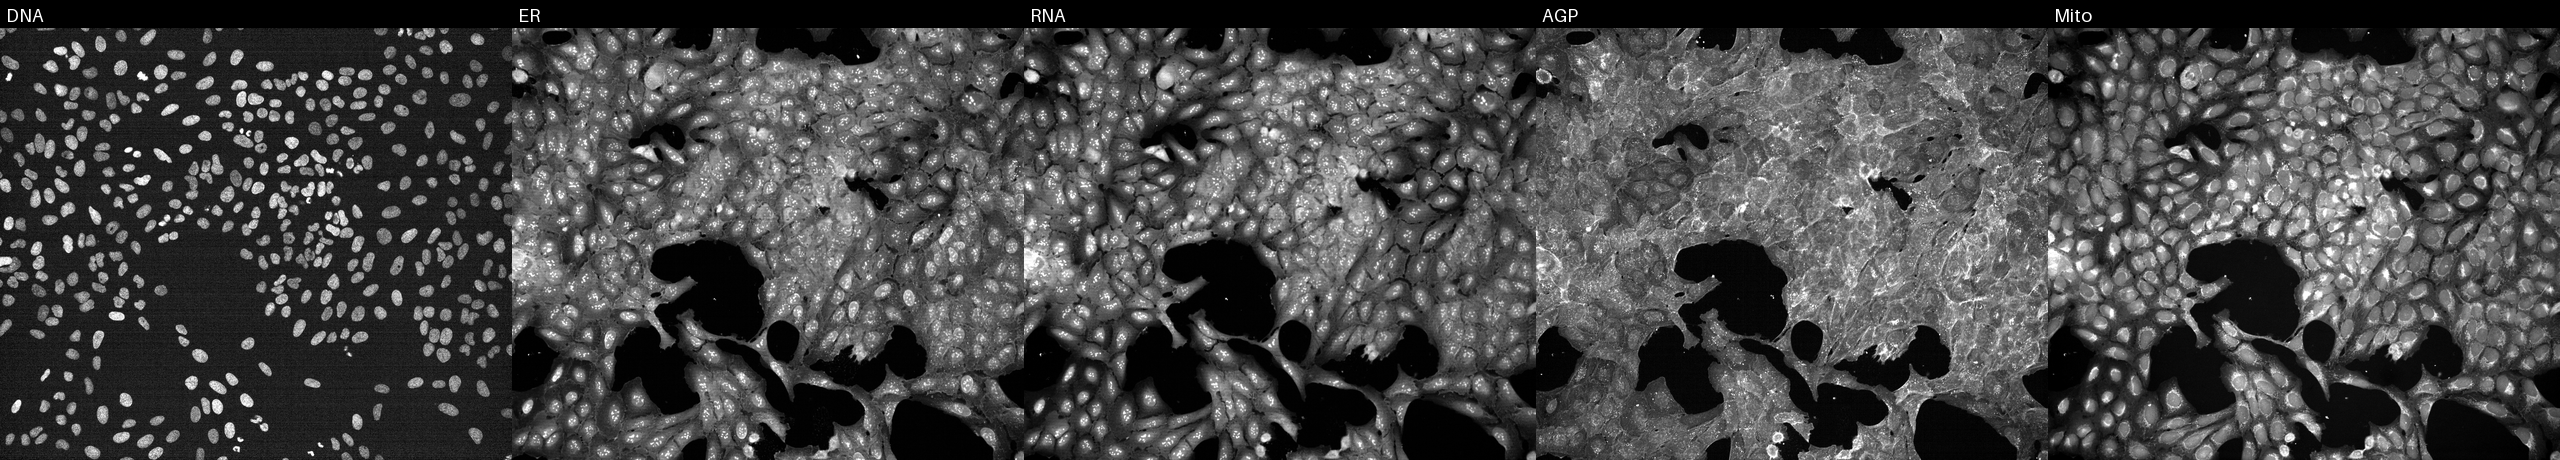
This image strip shows the five Cell Painting channels for a single field of U2OS cells perturbed with a small-molecule compound (JUMP id JCP2022_115049). Panels show, left to right, DNA, ER, RNA, AGP, and Mito.